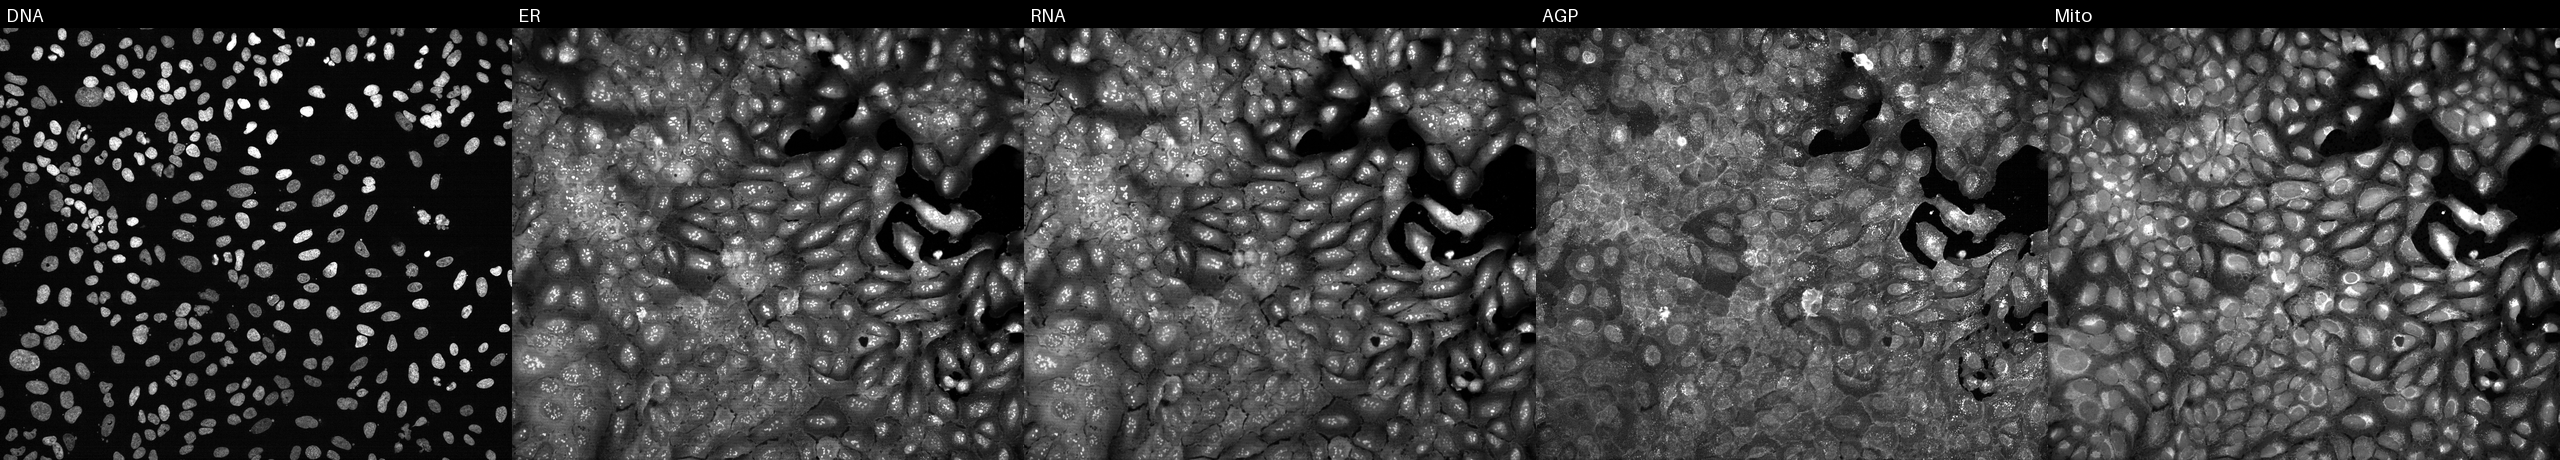
High-content fluorescence microscopy (Cell Painting). Cell line: U2OS. Perturbation: with ADAD1 knocked out by CRISPR. Panels show, left to right, DNA, ER, RNA, AGP, and Mito. Source 13, plate CP-CC9-R1-02, well M03.